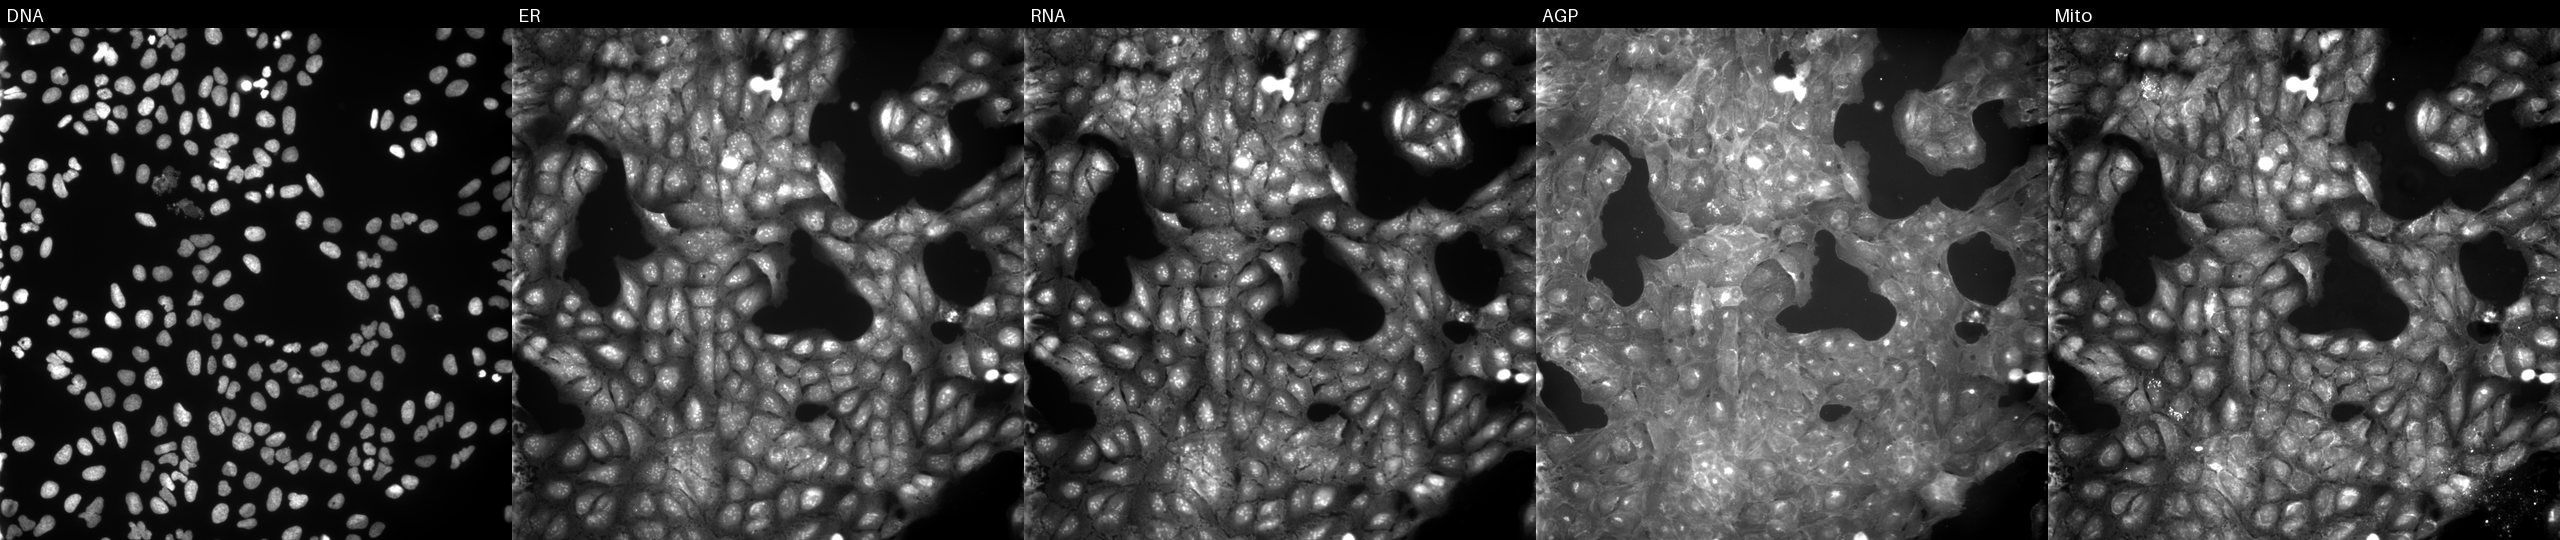
From left to right: DNA (nuclei); ER (endoplasmic reticulum); RNA (nucleoli and cytoplasmic RNA); AGP (actin cytoskeleton, Golgi, and plasma membrane); Mito (mitochondria). U2OS osteosarcoma cells perturbed with a small-molecule compound (InChIKey YTLBFPKIYGJKSK-UHFFFAOYSA-N) [SMILES: Cc1ccc(OC(=O)c2cc3ccccc3o2)cc1] (JUMP id JCP2022_110743). Cell Painting assay, JUMP-CP dataset.